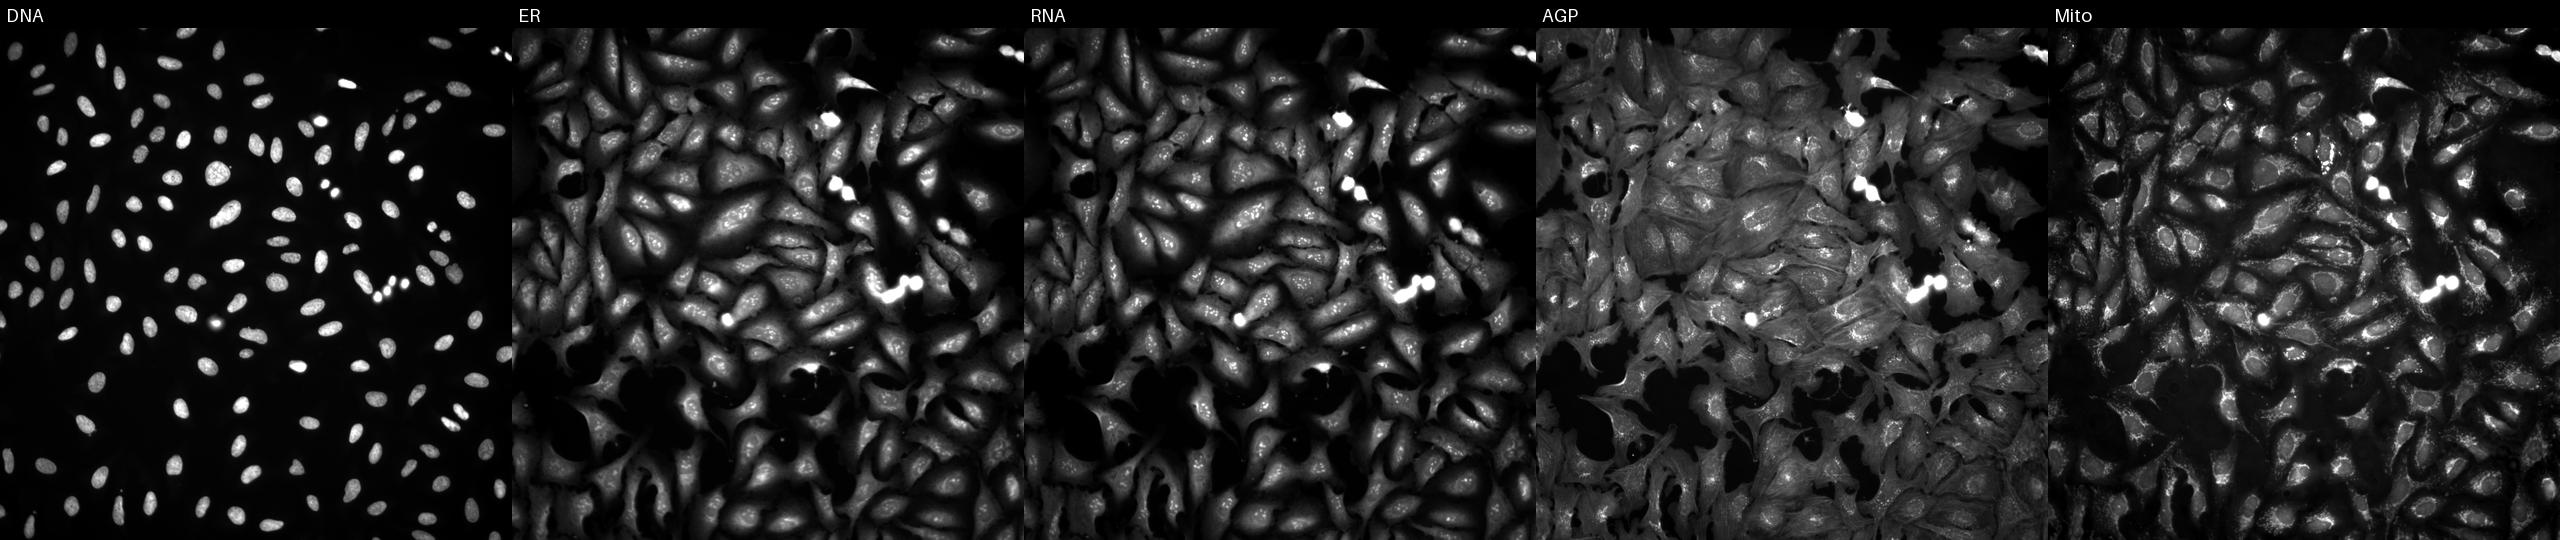
This image strip shows the five Cell Painting channels for a single field of U2OS cells expressing HcRed (ORF negative control) (JUMP id JCP2022_915129). The five panels, left to right, show Hoechst 33342, concanavalin A, SYTO 14, phalloidin and WGA, MitoTracker. Source 4, plate BR00123945, well A04.